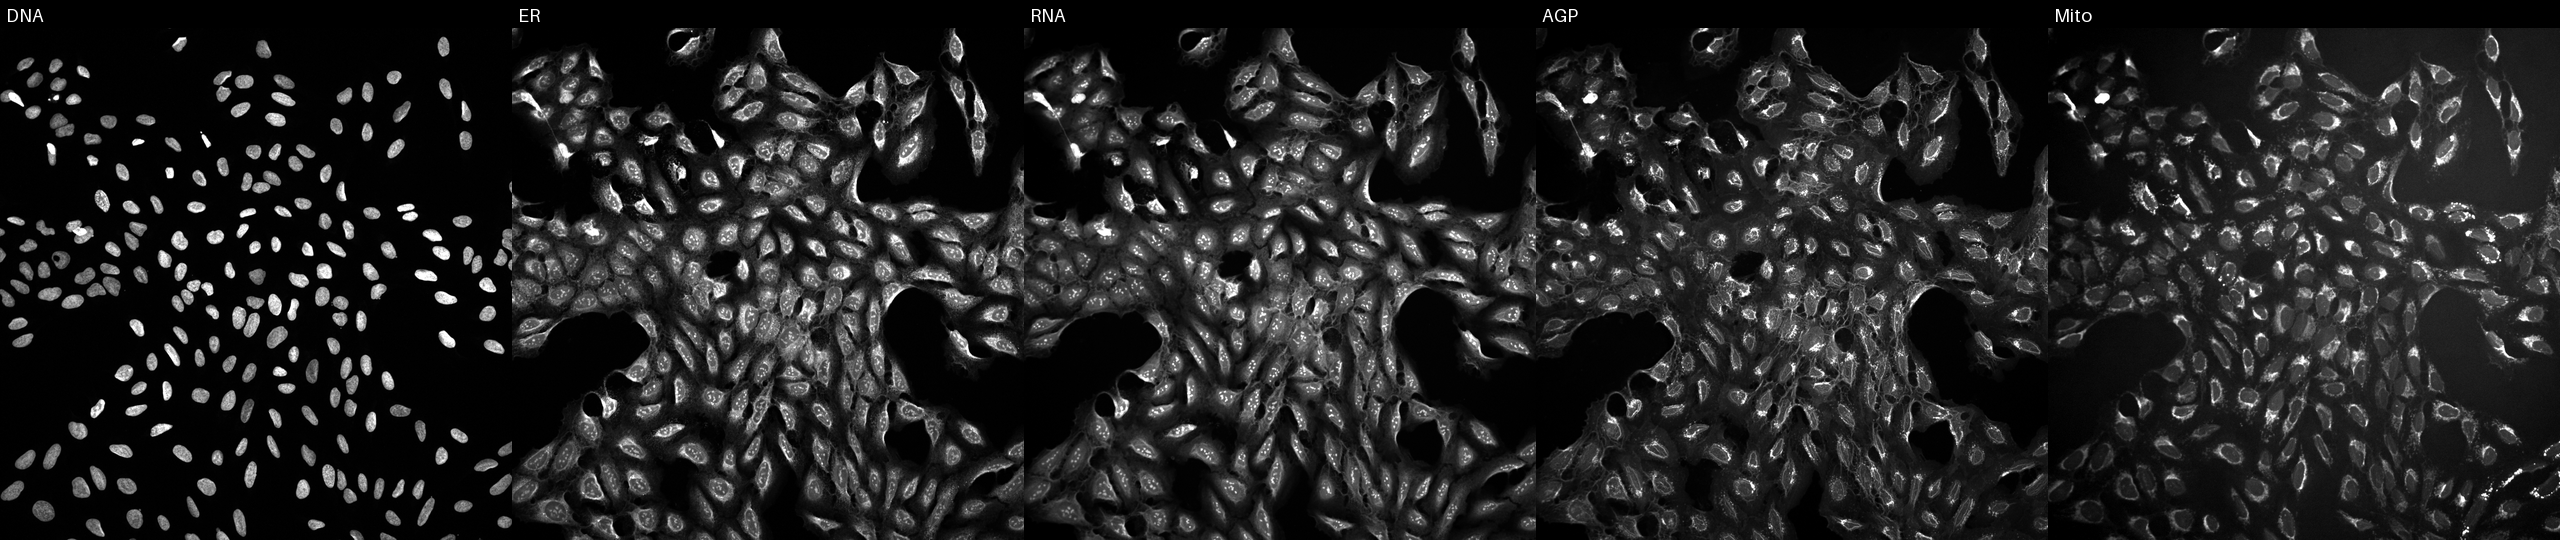
Panels show, left to right, DNA (nuclei); ER (endoplasmic reticulum); RNA (nucleoli and cytoplasmic RNA); AGP (actin cytoskeleton, Golgi, and plasma membrane); Mito (mitochondria). U2OS osteosarcoma cells exposed to a small-molecule compound (JUMP id JCP2022_112828). Cell Painting assay, JUMP-CP dataset. Source 10, plate Dest210803-153958, well P15.